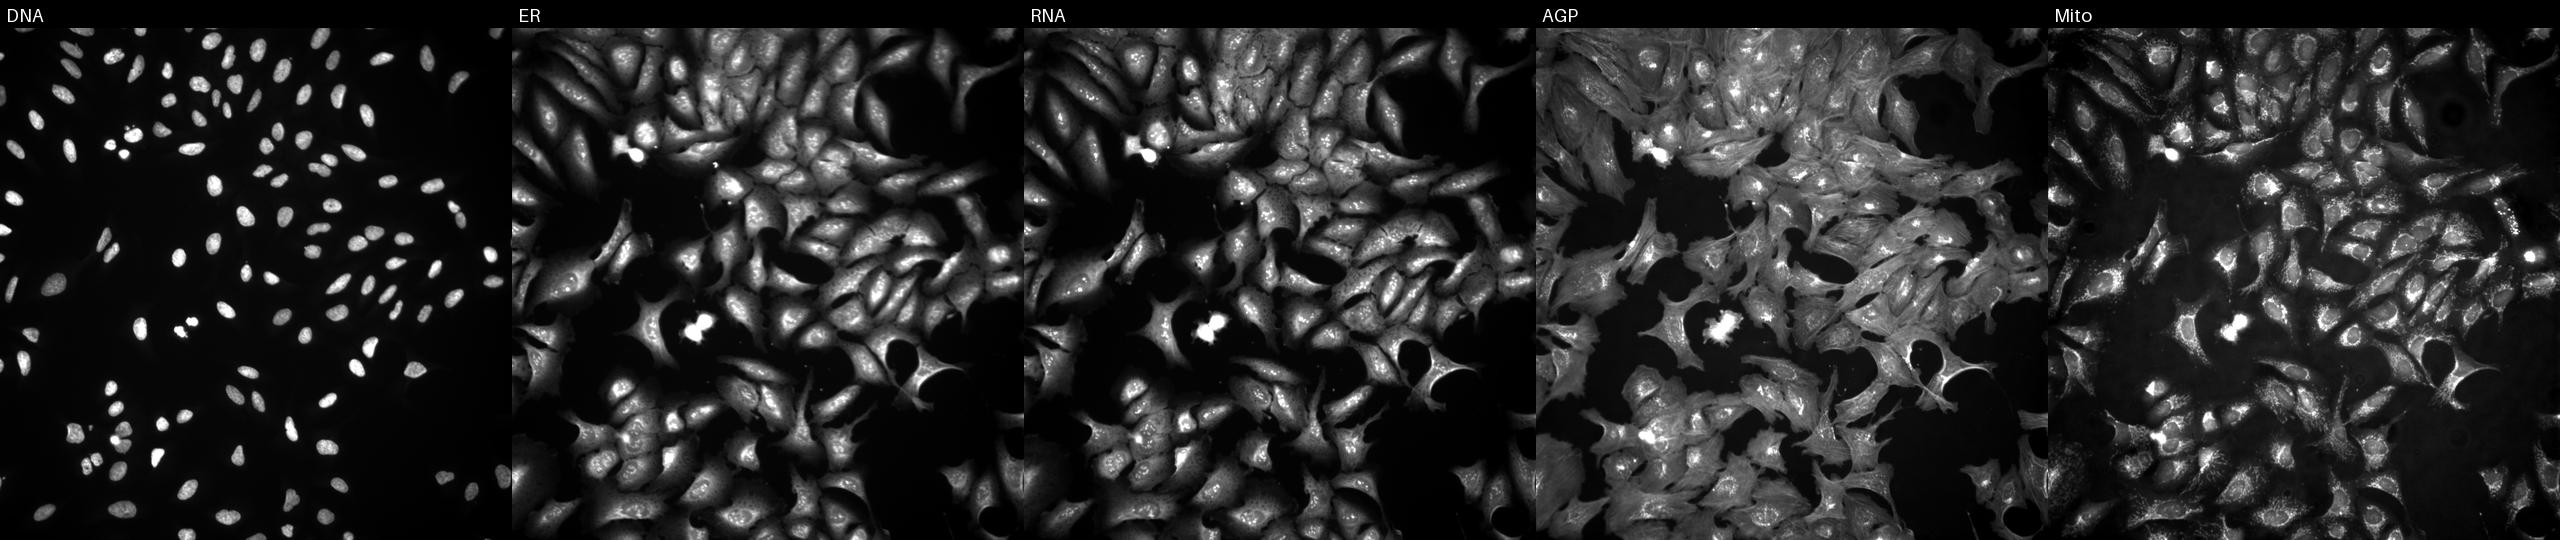
This image strip shows the five Cell Painting channels for a single field of U2OS cells with EXD3 overexpressed (ORF) (JUMP id JCP2022_911295). Channels (left→right): DNA (nuclei); ER (endoplasmic reticulum); RNA (nucleoli and cytoplasmic RNA); AGP (actin cytoskeleton, Golgi, and plasma membrane); Mito (mitochondria).